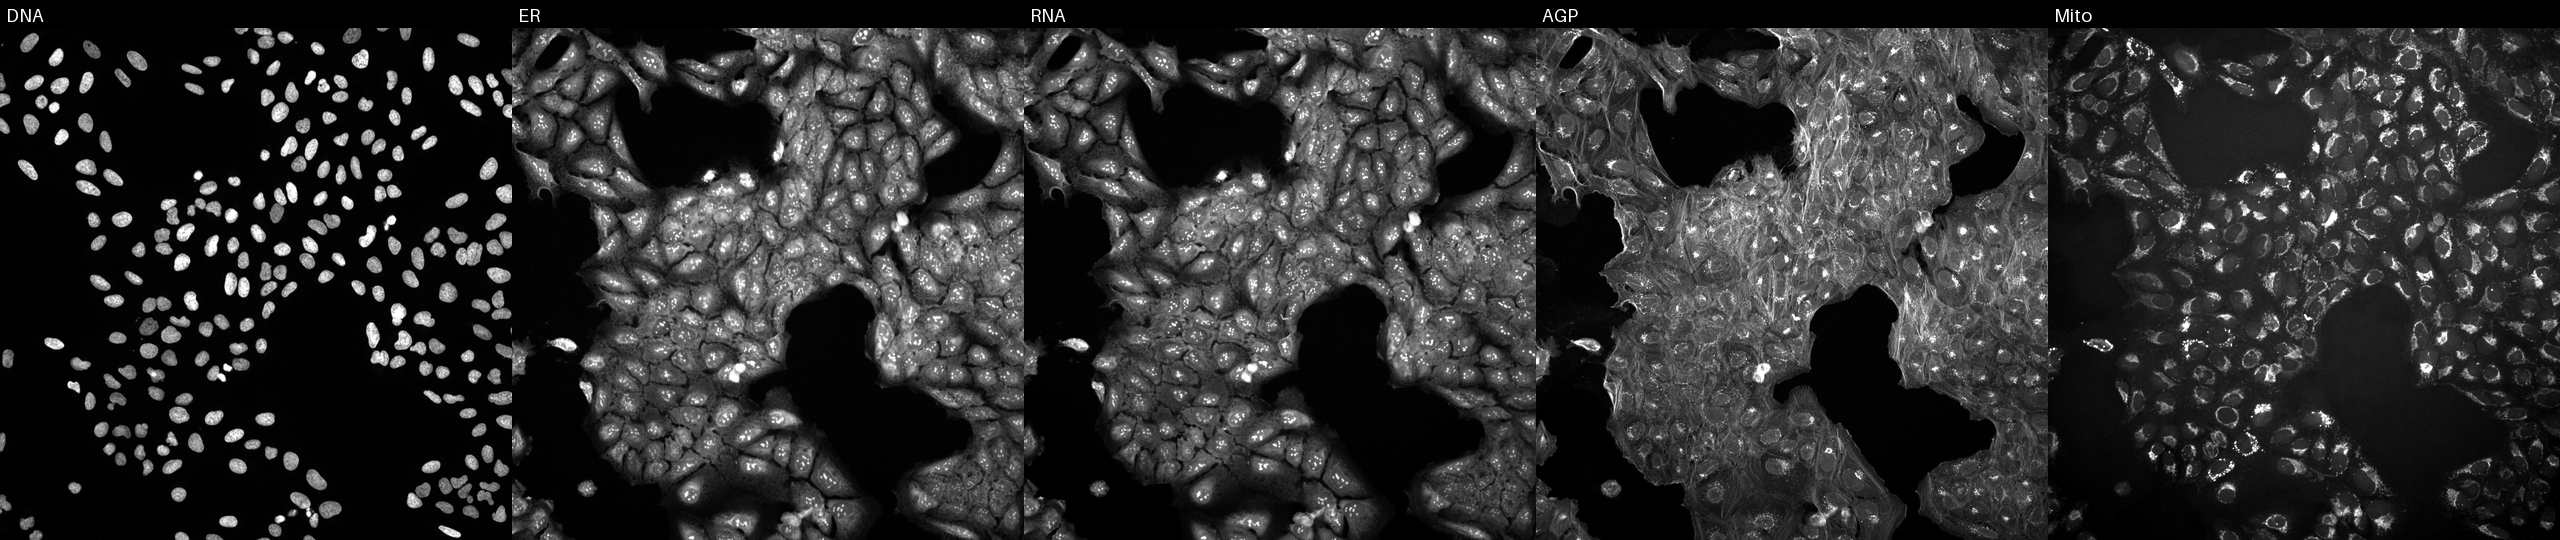
Five-channel Cell Painting image of U2OS cells untreated (empty-well control) (JUMP id JCP2022_999999). Channels (left→right): DNA (nuclei); ER (endoplasmic reticulum); RNA (nucleoli and cytoplasmic RNA); AGP (actin cytoskeleton, Golgi, and plasma membrane); Mito (mitochondria).